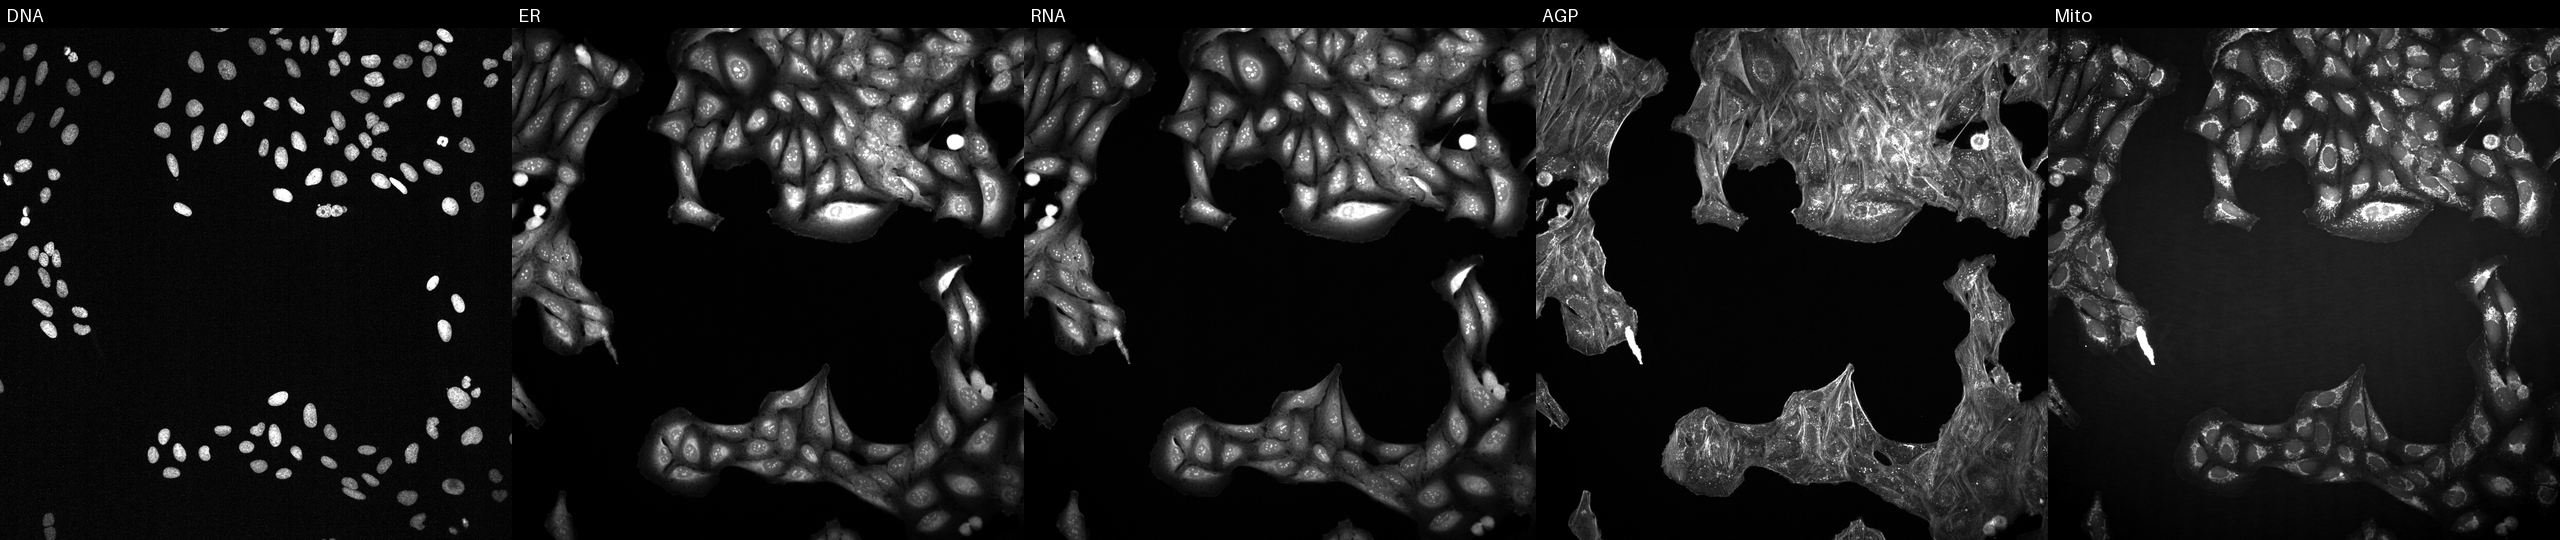
Five-channel Cell Painting image of U2OS cells exposed to a small-molecule compound (InChIKey DJKJVWJQAVGLHJ-UHFFFAOYSA-N). From left to right: Hoechst 33342, concanavalin A, SYTO 14, phalloidin and WGA, MitoTracker. Source 2, plate 1053600674, well A11.